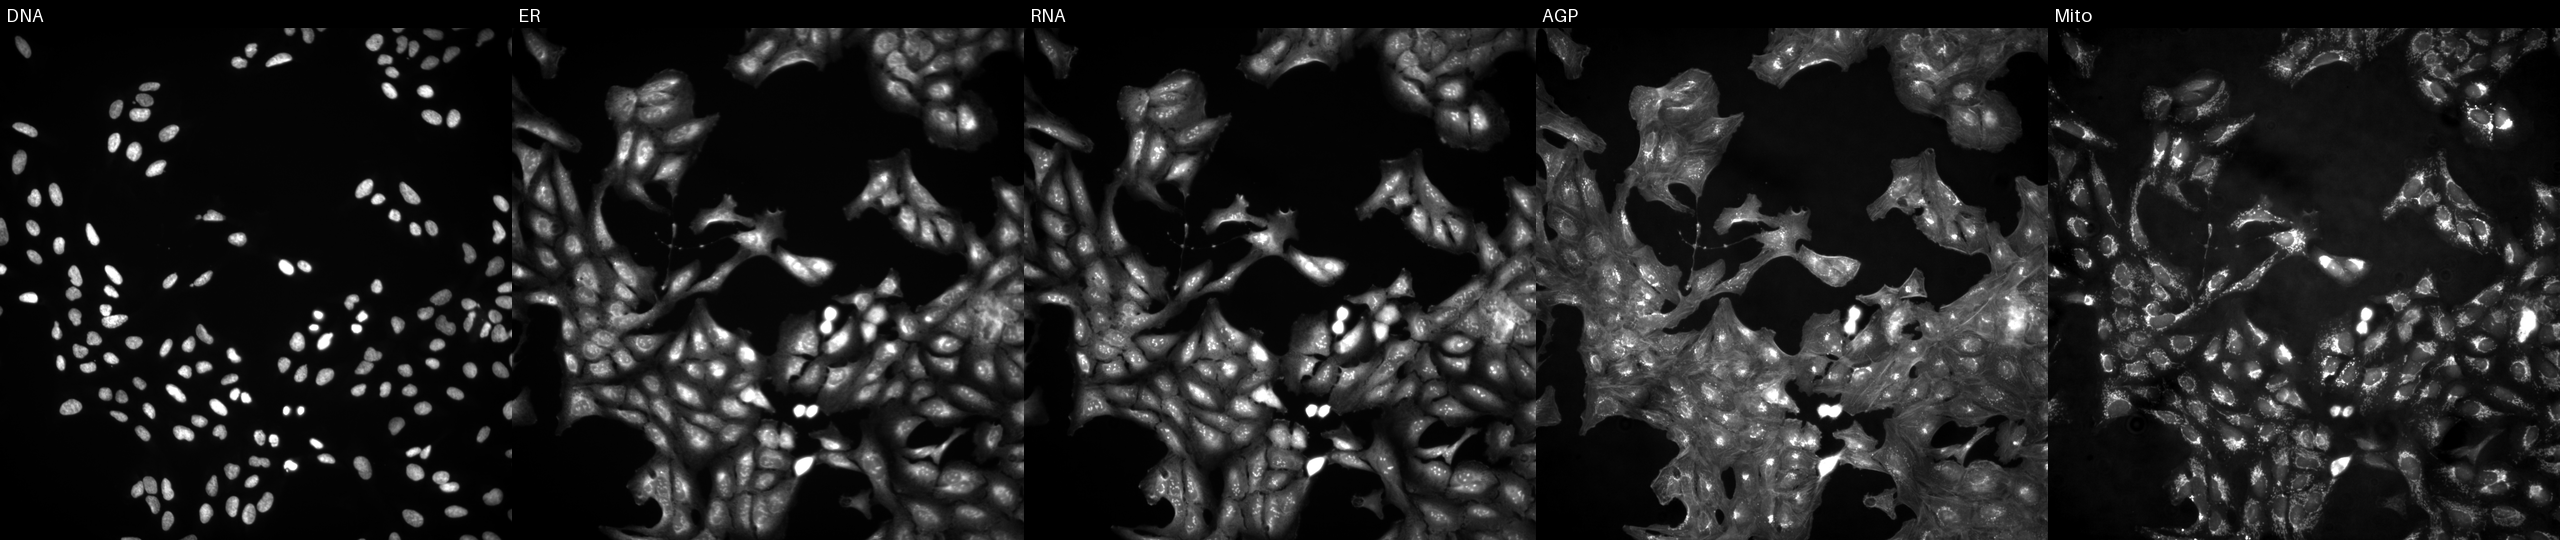
The five panels, left to right, show DNA, ER, RNA, AGP, and Mito. U2OS osteosarcoma cells in an empty control well (no perturbation). Cell Painting assay, JUMP-CP dataset. Source 4, plate BR00123946, well B24.